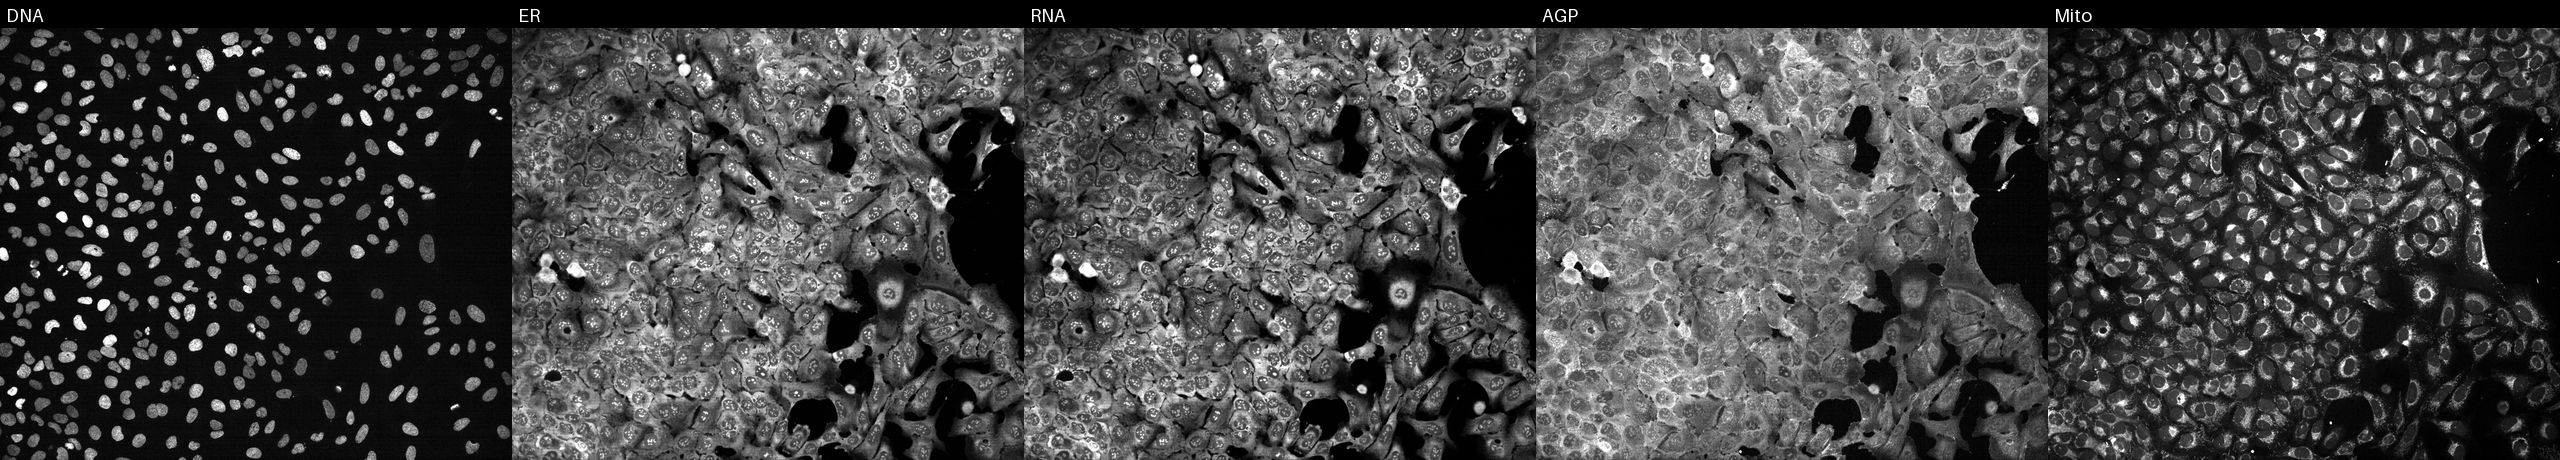
The five panels, left to right, show DNA, ER, RNA, AGP, and Mito. U2OS osteosarcoma cells following CRISPR knockout of EEF1B2. Cell Painting assay, JUMP-CP dataset. Source 13, plate CP-CC9-R3-01, well I15.